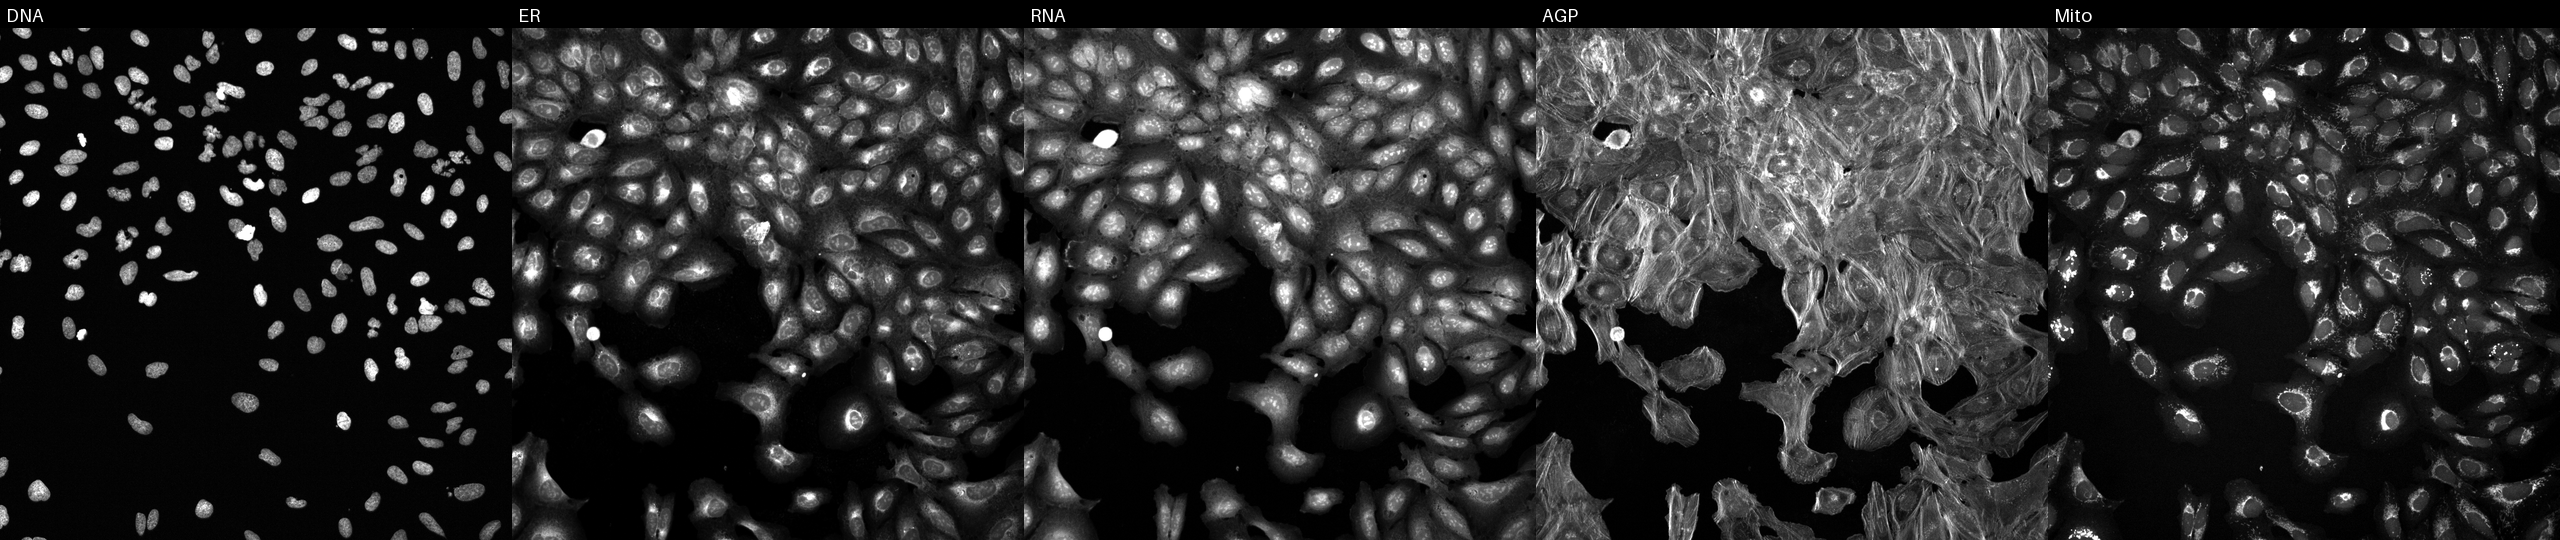
U2OS cells, Cell Painting assay, exposed to a small-molecule compound (InChIKey QQGWEXFLMJGCAL-UHFFFAOYSA-N) (JUMP id JCP2022_075182). The five panels, left to right, show DNA, ER, RNA, AGP, and Mito. Each panel is percentile-stretched 16-bit fluorescence.